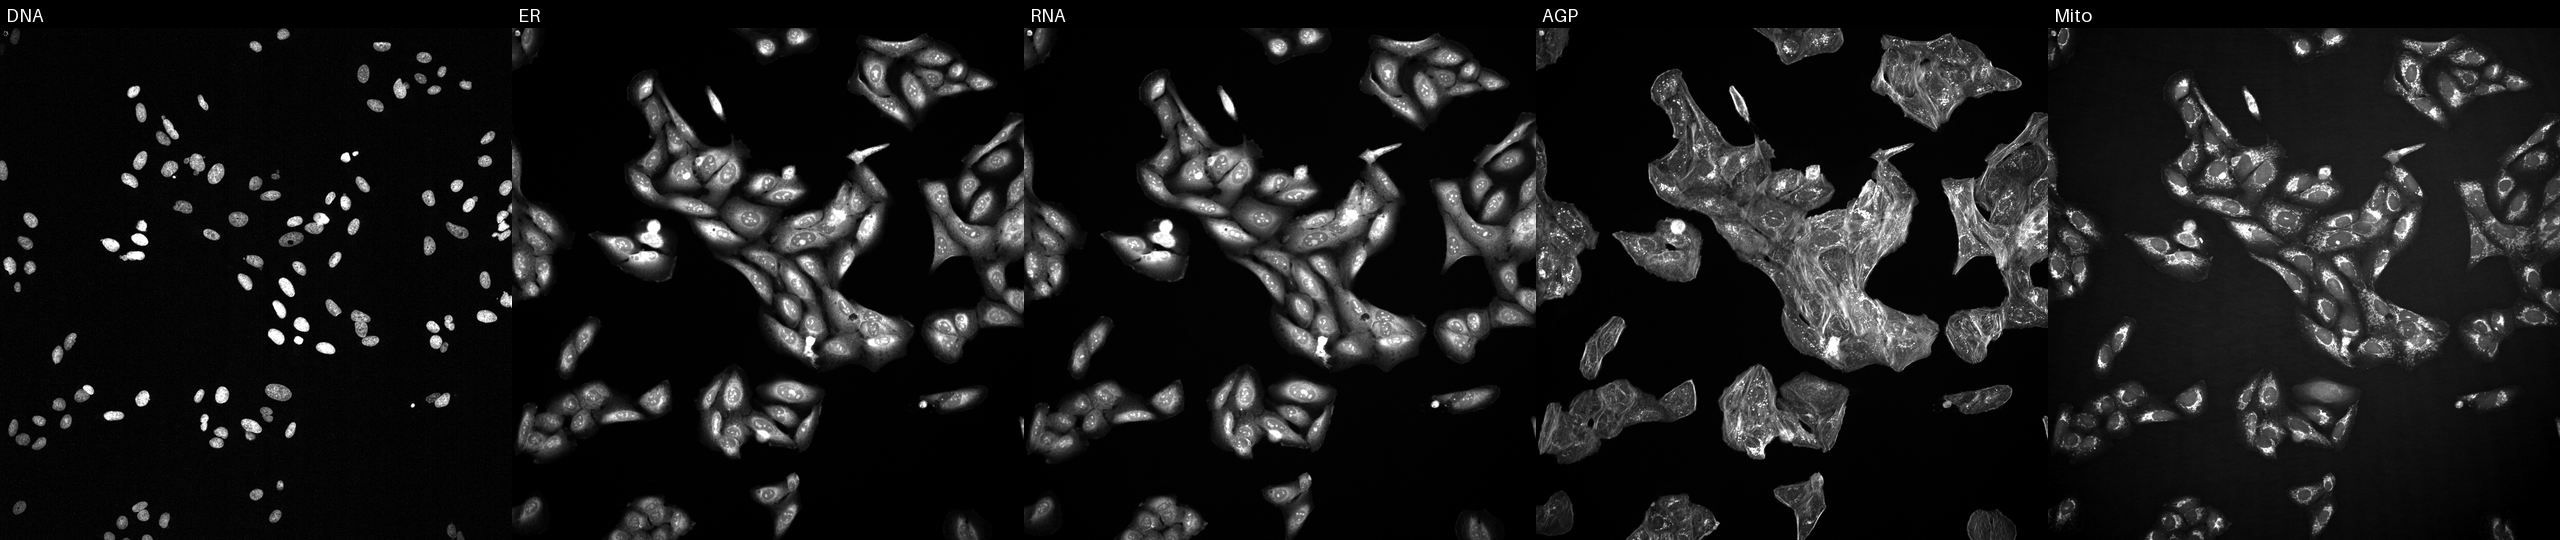
JUMP Cell Painting — COMPOUND plate. U2OS cells perturbed with a small-molecule compound (InChIKey XJLAUUGAEXMSTE-UHFFFAOYSA-N) (JUMP id JCP2022_104039). The five panels, left to right, show DNA (nuclei); ER (endoplasmic reticulum); RNA (nucleoli and cytoplasmic RNA); AGP (actin cytoskeleton, Golgi, and plasma membrane); Mito (mitochondria).